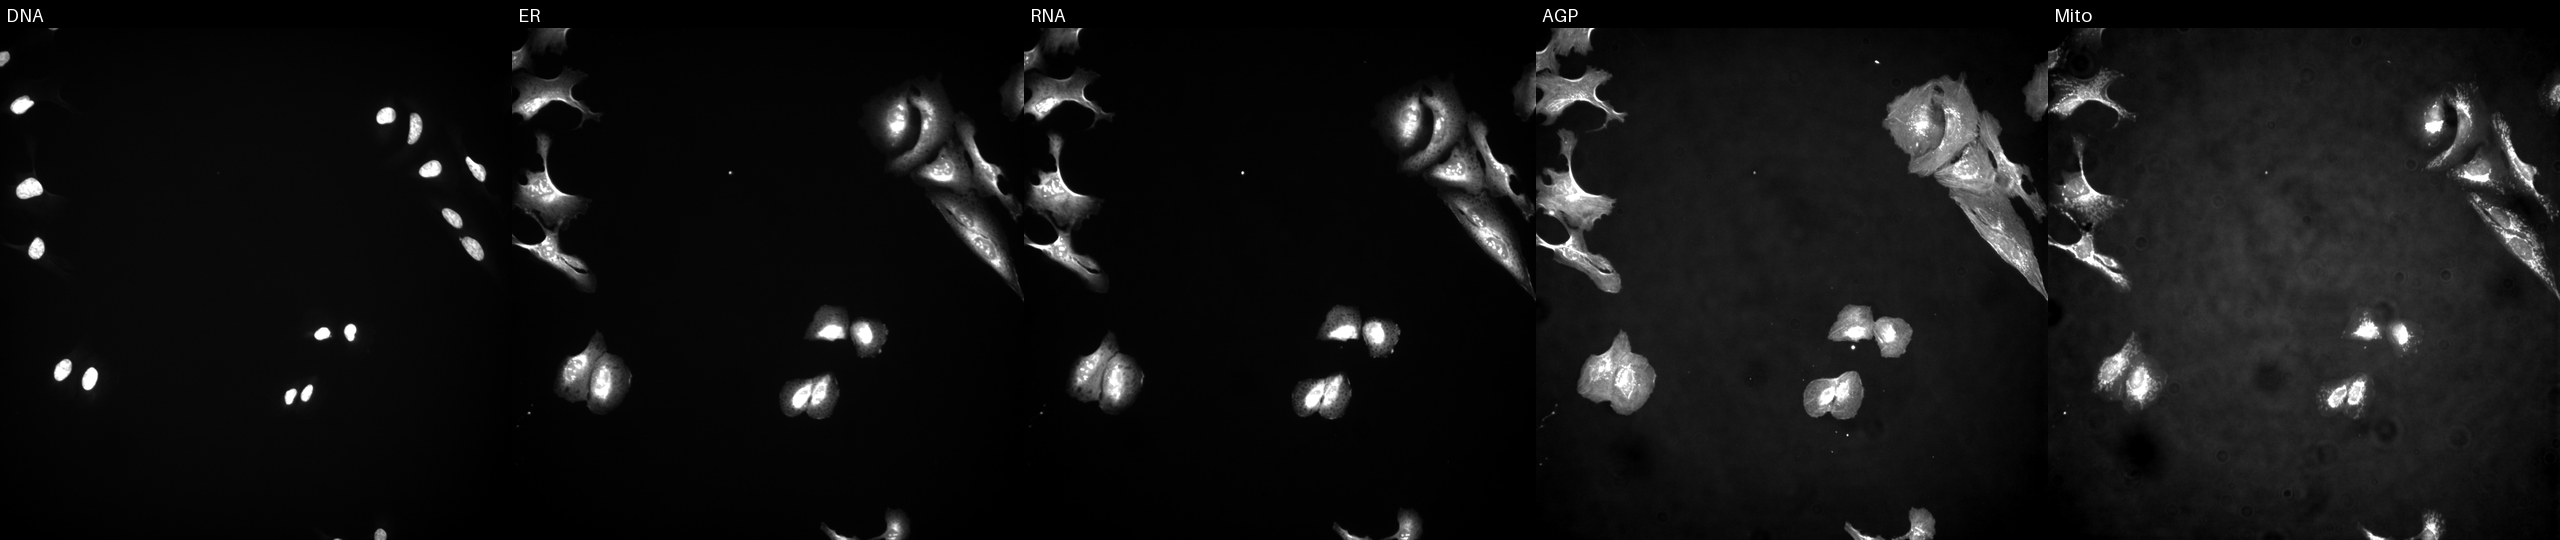
This image strip shows the five Cell Painting channels for a single field of U2OS cells with BRI3 overexpressed (ORF). The five panels, left to right, show DNA, ER, RNA, AGP, and Mito. Source 4, plate BR00124784, well H14.